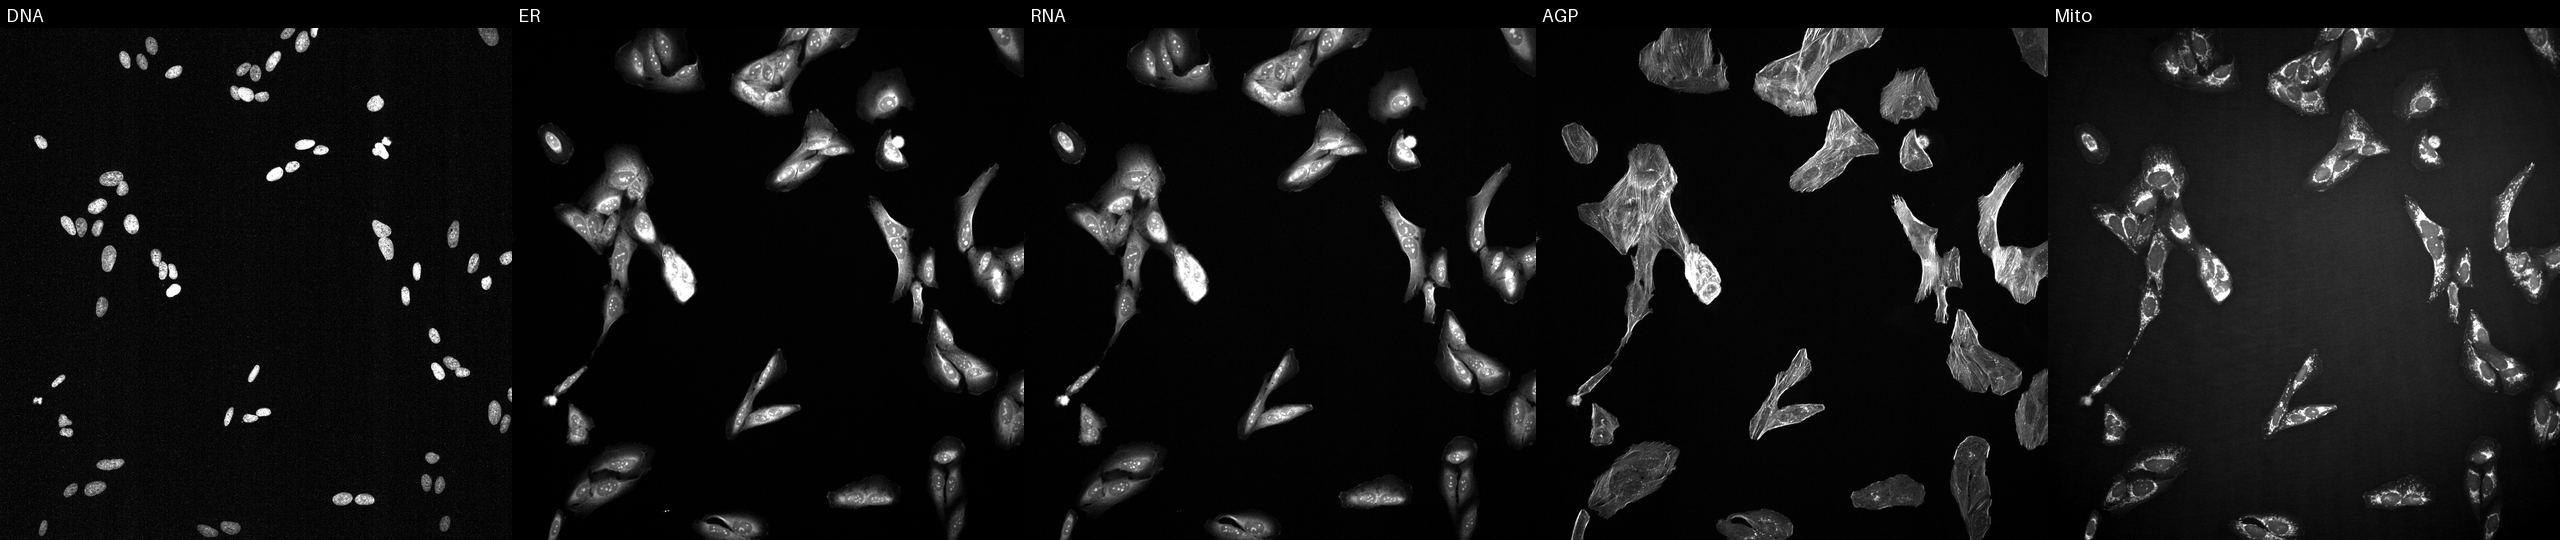
This image strip shows the five Cell Painting channels for a single field of U2OS cells treated with a small-molecule compound (InChIKey WYWHKKSPHMUBEB-UHFFFAOYSA-N). Channels (left→right): DNA (nuclei); ER (endoplasmic reticulum); RNA (nucleoli and cytoplasmic RNA); AGP (actin cytoskeleton, Golgi, and plasma membrane); Mito (mitochondria). Source 2, plate 1053599503, well D20.